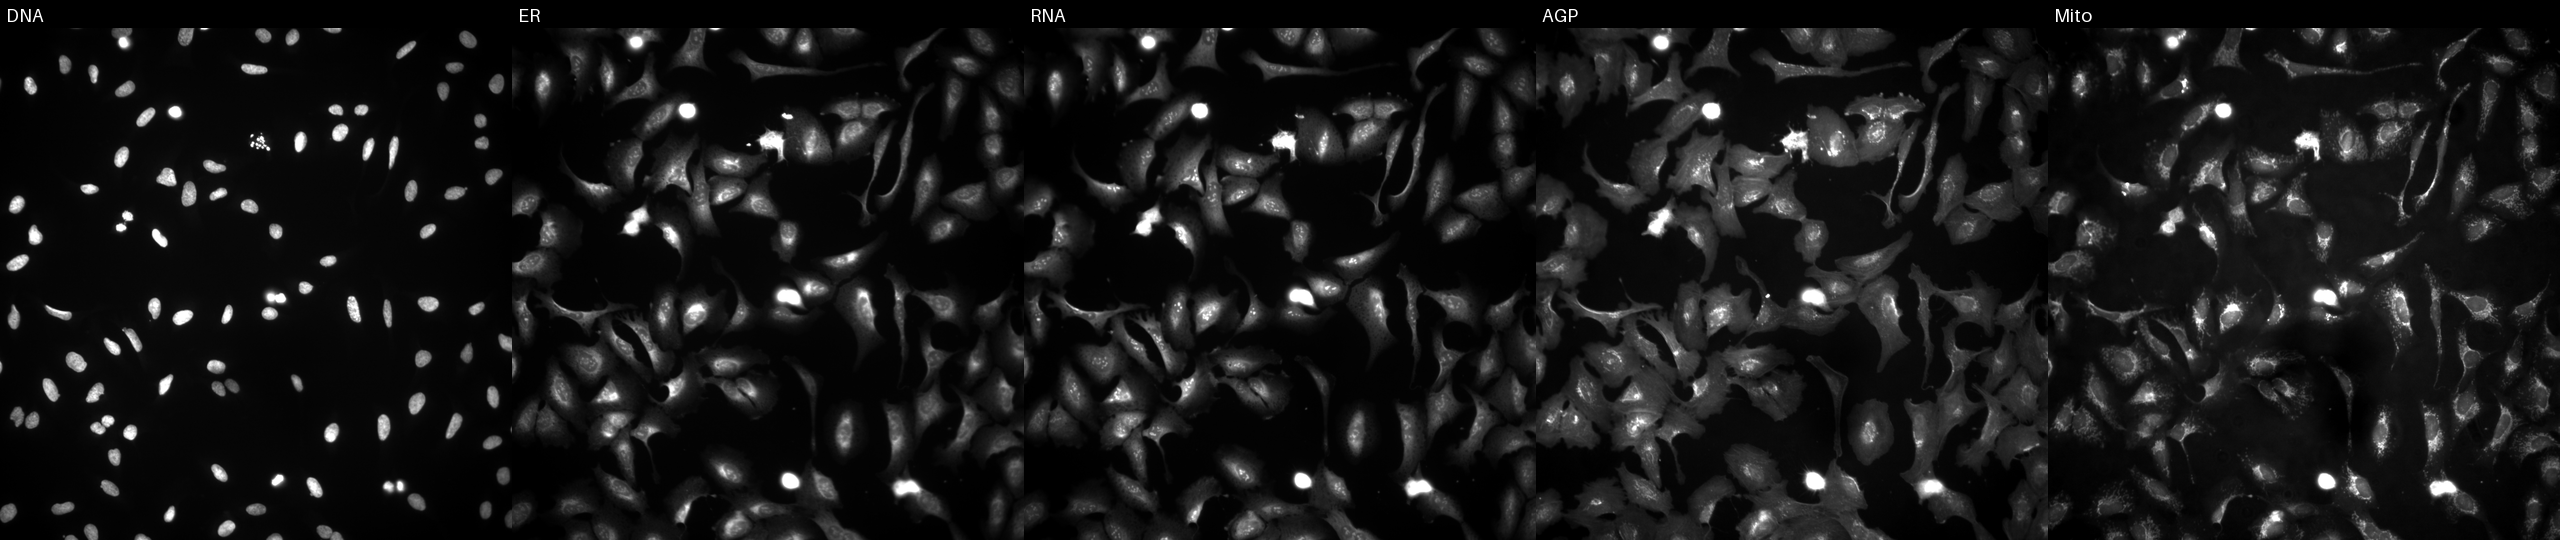
High-content fluorescence microscopy (Cell Painting). Cell line: U2OS. Perturbation: overexpressing PRPF39 via ORF transduction (JUMP id JCP2022_914858). Panels show, left to right, Hoechst 33342, concanavalin A, SYTO 14, phalloidin and WGA, MitoTracker. Source 4, plate BR00124790, well N20.